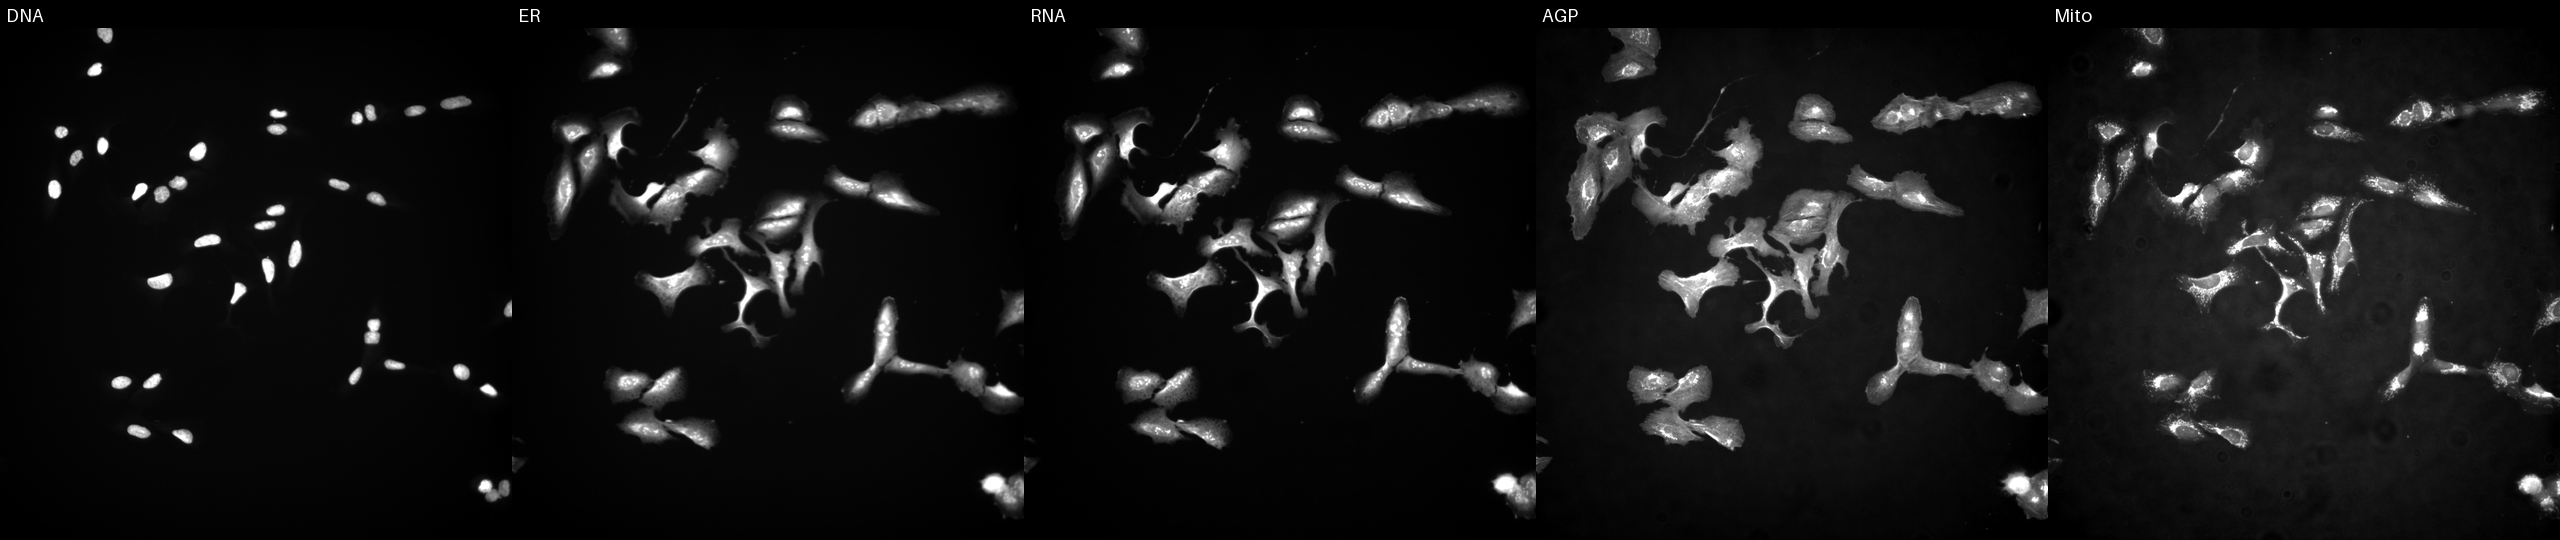
JUMP Cell Painting — ORF plate. U2OS cells overexpressing EZH1 via ORF transduction (JUMP id JCP2022_900492). Channels (left→right): DNA, ER, RNA, AGP, and Mito. Source 4, plate BR00117035, well L12.